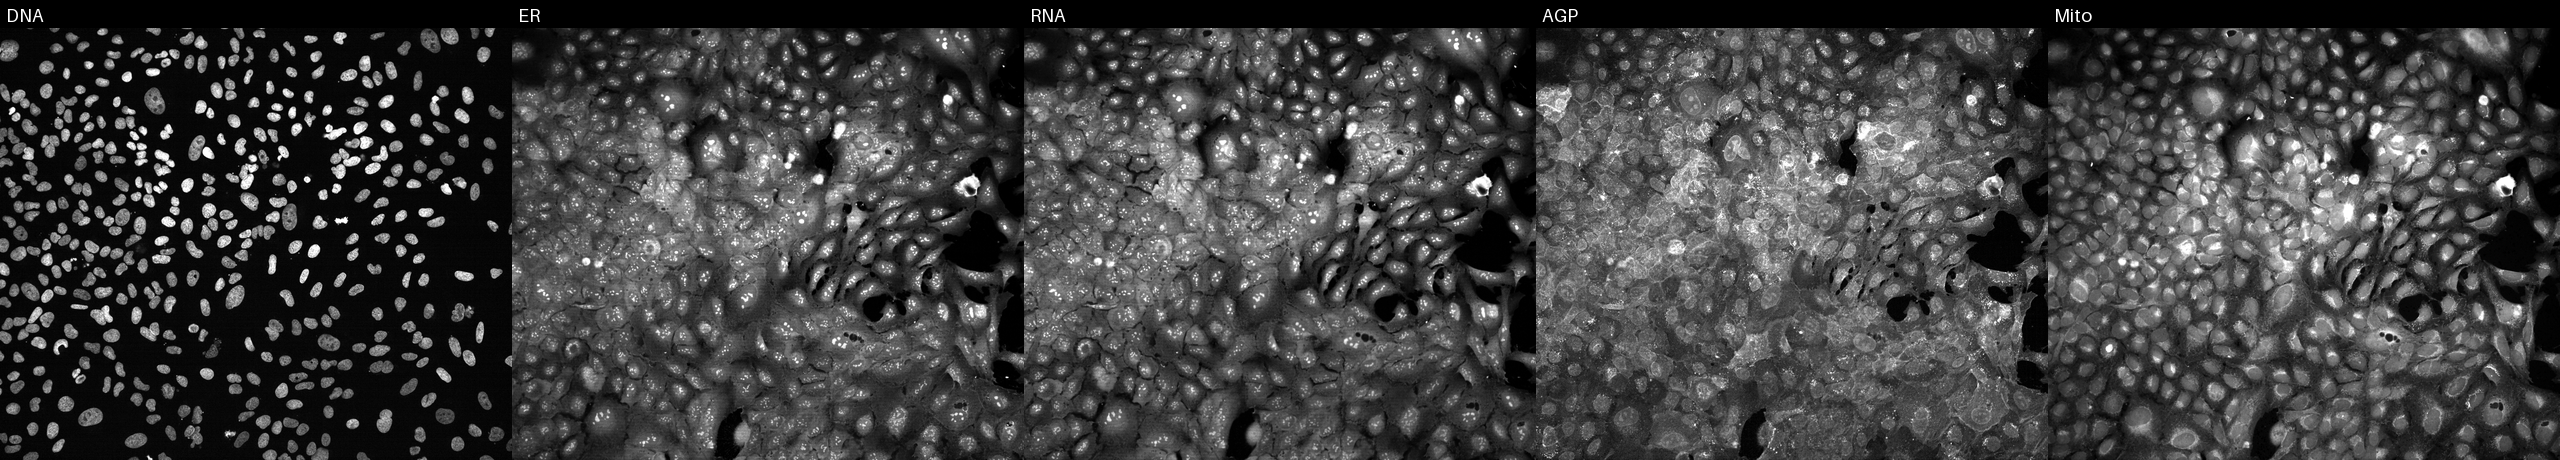
Five-channel Cell Painting image of U2OS cells with ABCC10 knocked out by CRISPR (JUMP id JCP2022_800041). Panels show, left to right, DNA, ER, RNA, AGP, and Mito.